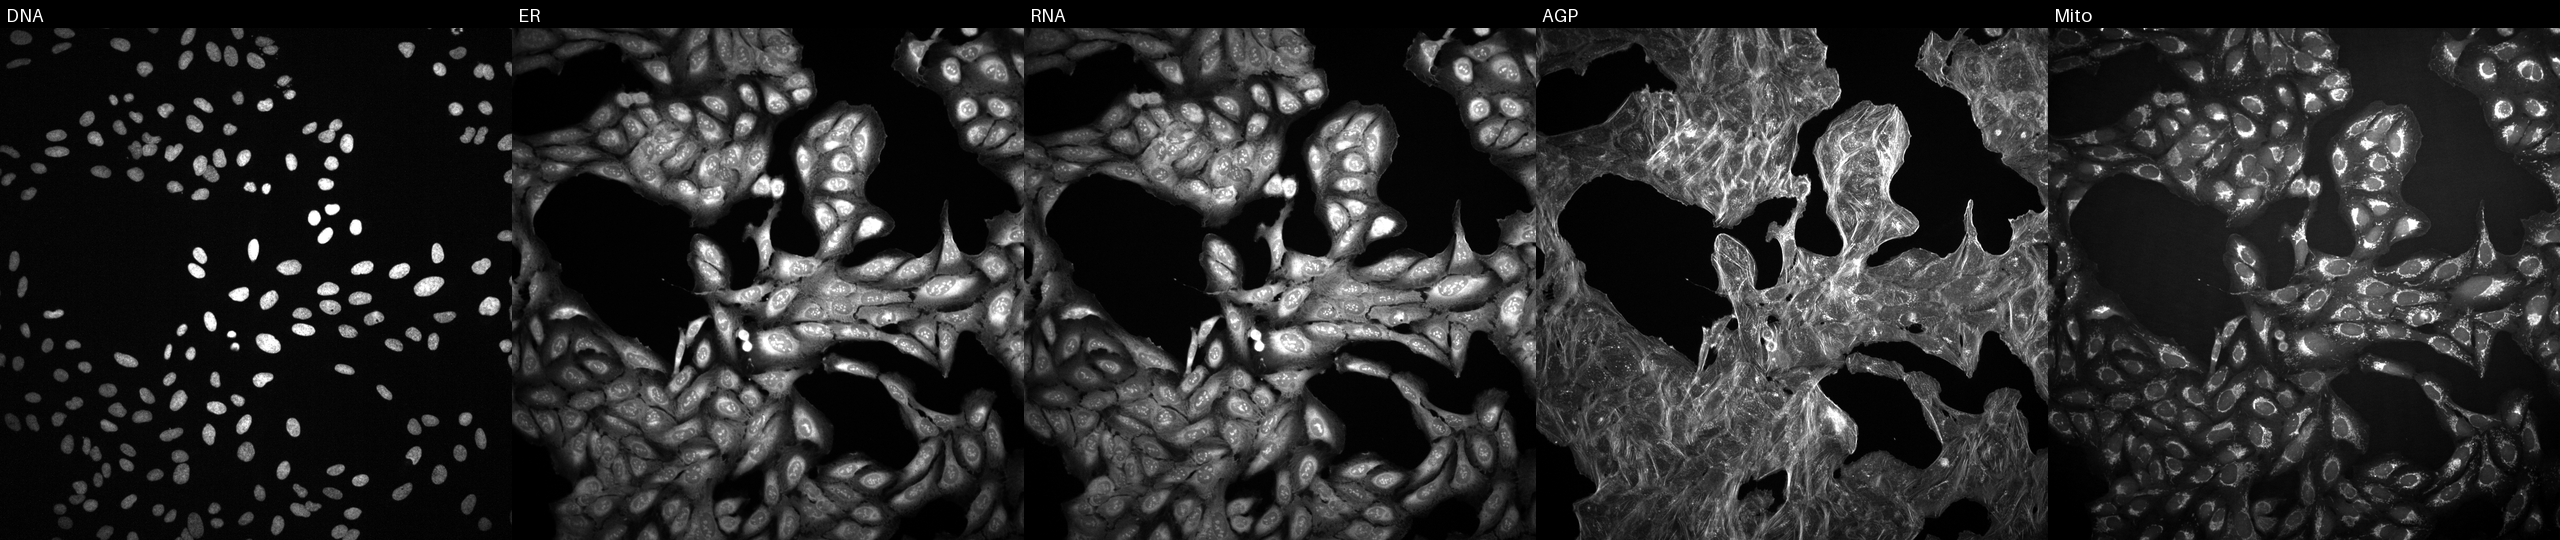
Panels show, left to right, Hoechst 33342, concanavalin A, SYTO 14, phalloidin and WGA, MitoTracker. U2OS osteosarcoma cells treated with a small-molecule compound (JUMP id JCP2022_028032). Cell Painting assay, JUMP-CP dataset. Source 2, plate 1053597936, well G09.